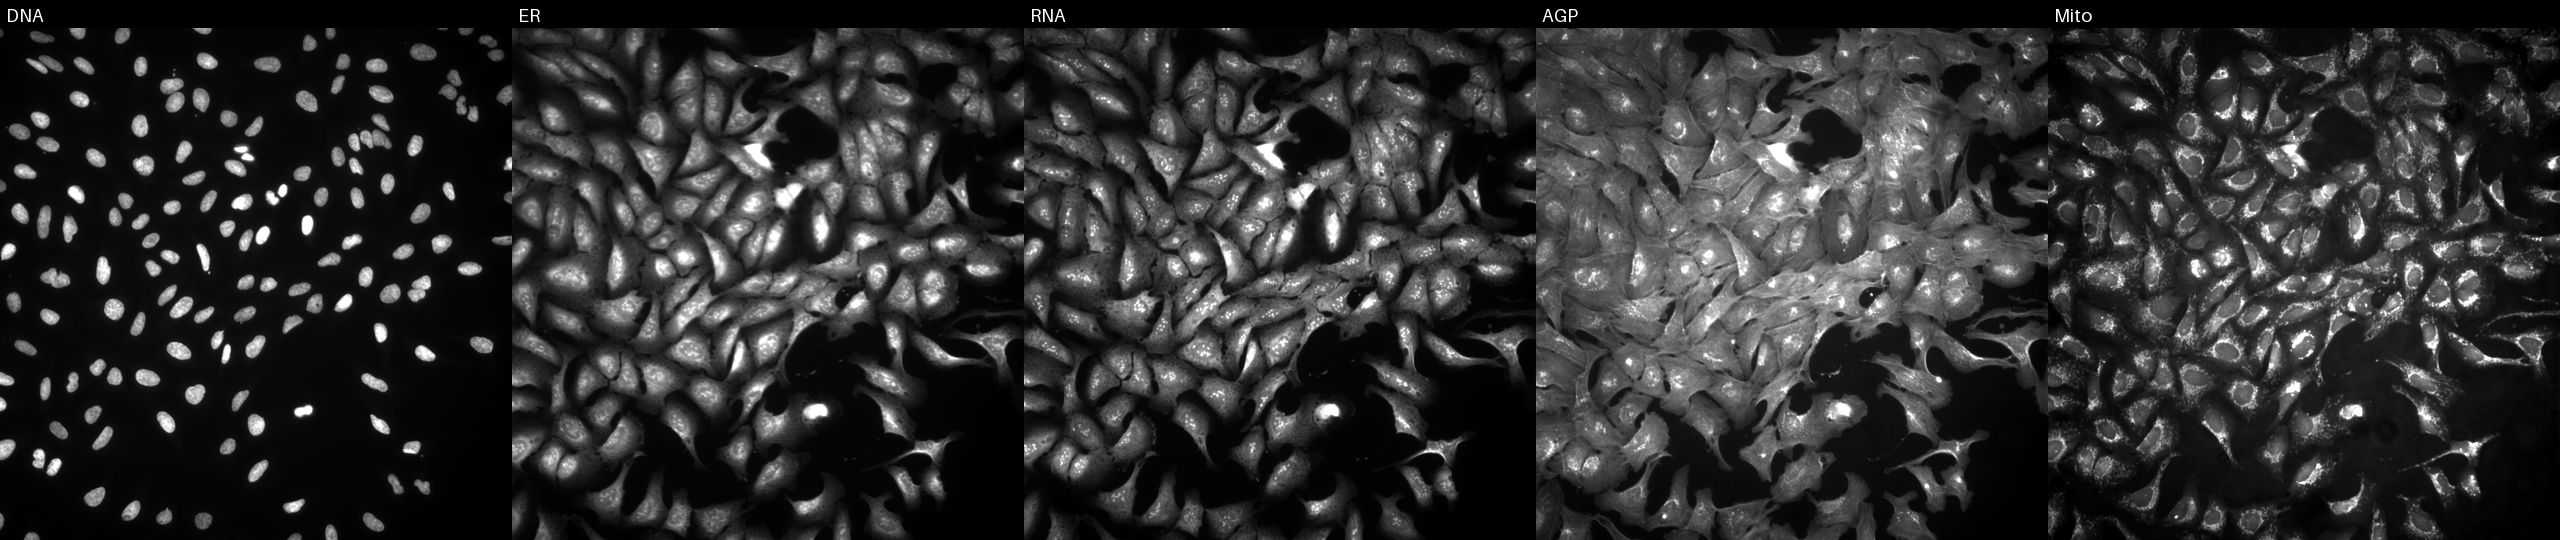
JUMP Cell Painting — ORF plate. U2OS cells transduced with an ORF construct for TRAM1L1. From left to right: DNA, ER, RNA, AGP, and Mito.